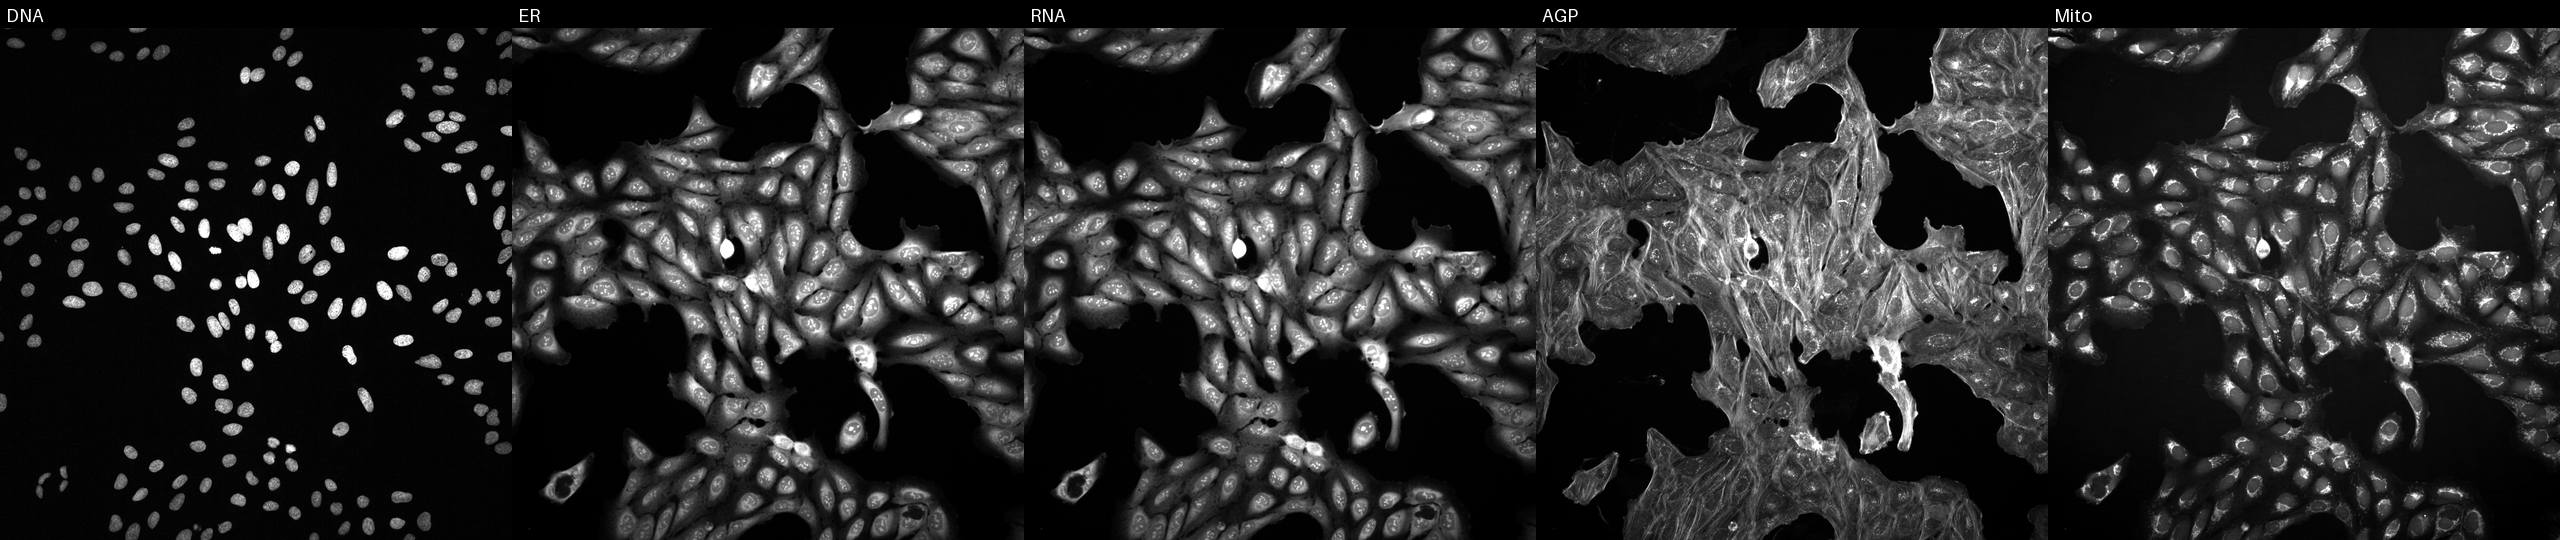
U2OS cells, Cell Painting assay, treated with a small-molecule compound (InChIKey ALBKMJDFBZVHAK-UHFFFAOYSA-N) (JUMP id JCP2022_002118). Panels show, left to right, Hoechst 33342, concanavalin A, SYTO 14, phalloidin and WGA, MitoTracker. Each panel is percentile-stretched 16-bit fluorescence. Source 2, plate 1053597936, well N16.